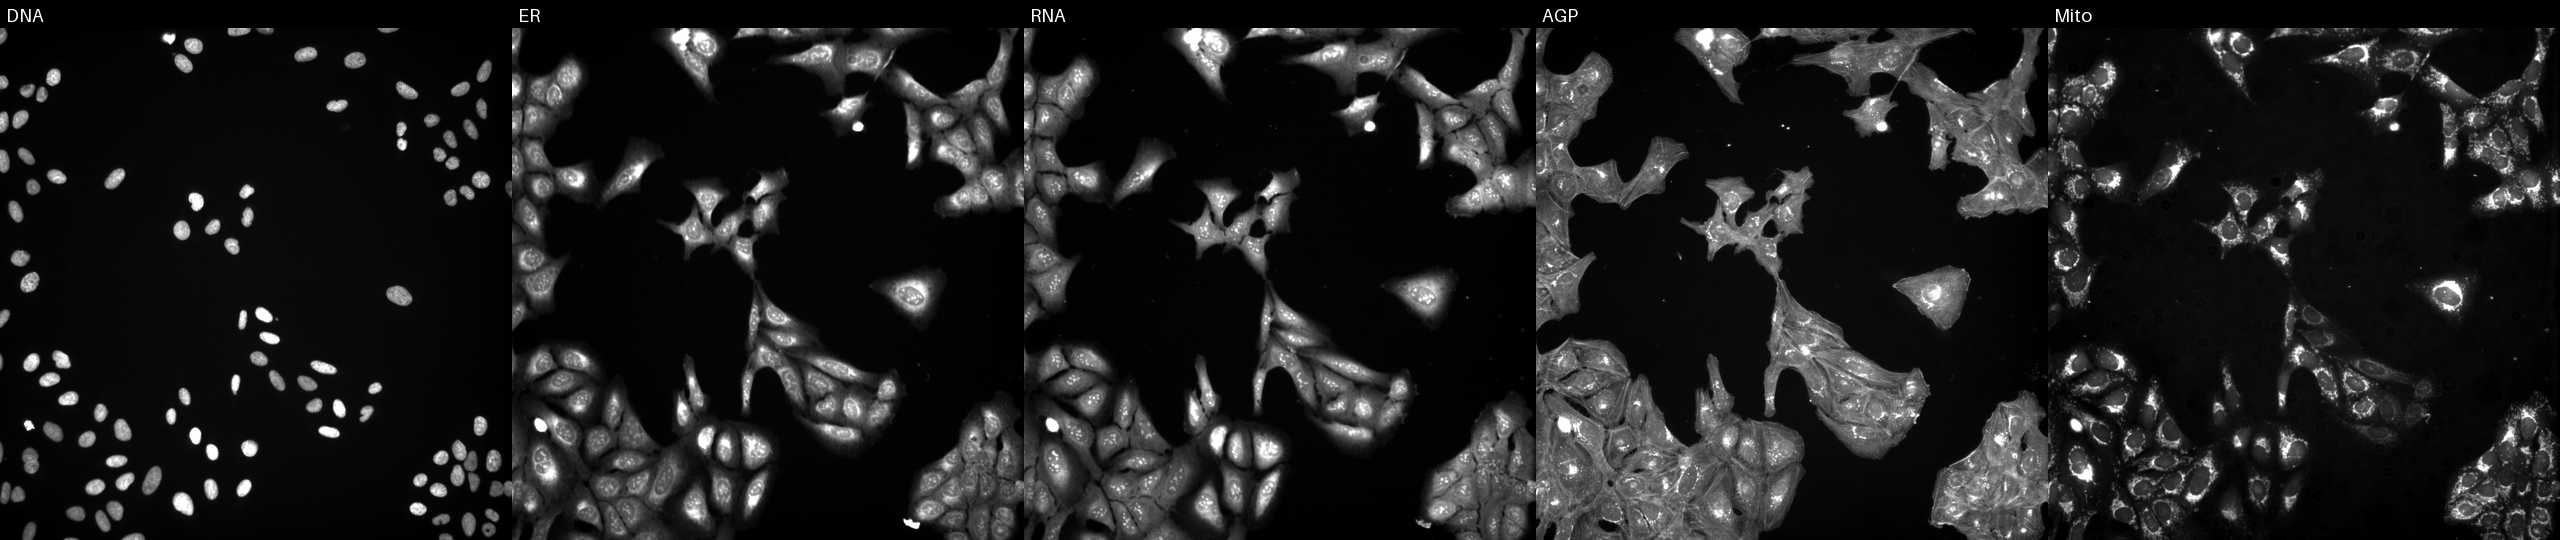
JUMP Cell Painting — COMPOUND plate. U2OS cells treated with a small-molecule compound (JUMP id JCP2022_026963). The five panels, left to right, show Hoechst 33342, concanavalin A, SYTO 14, phalloidin and WGA, MitoTracker.